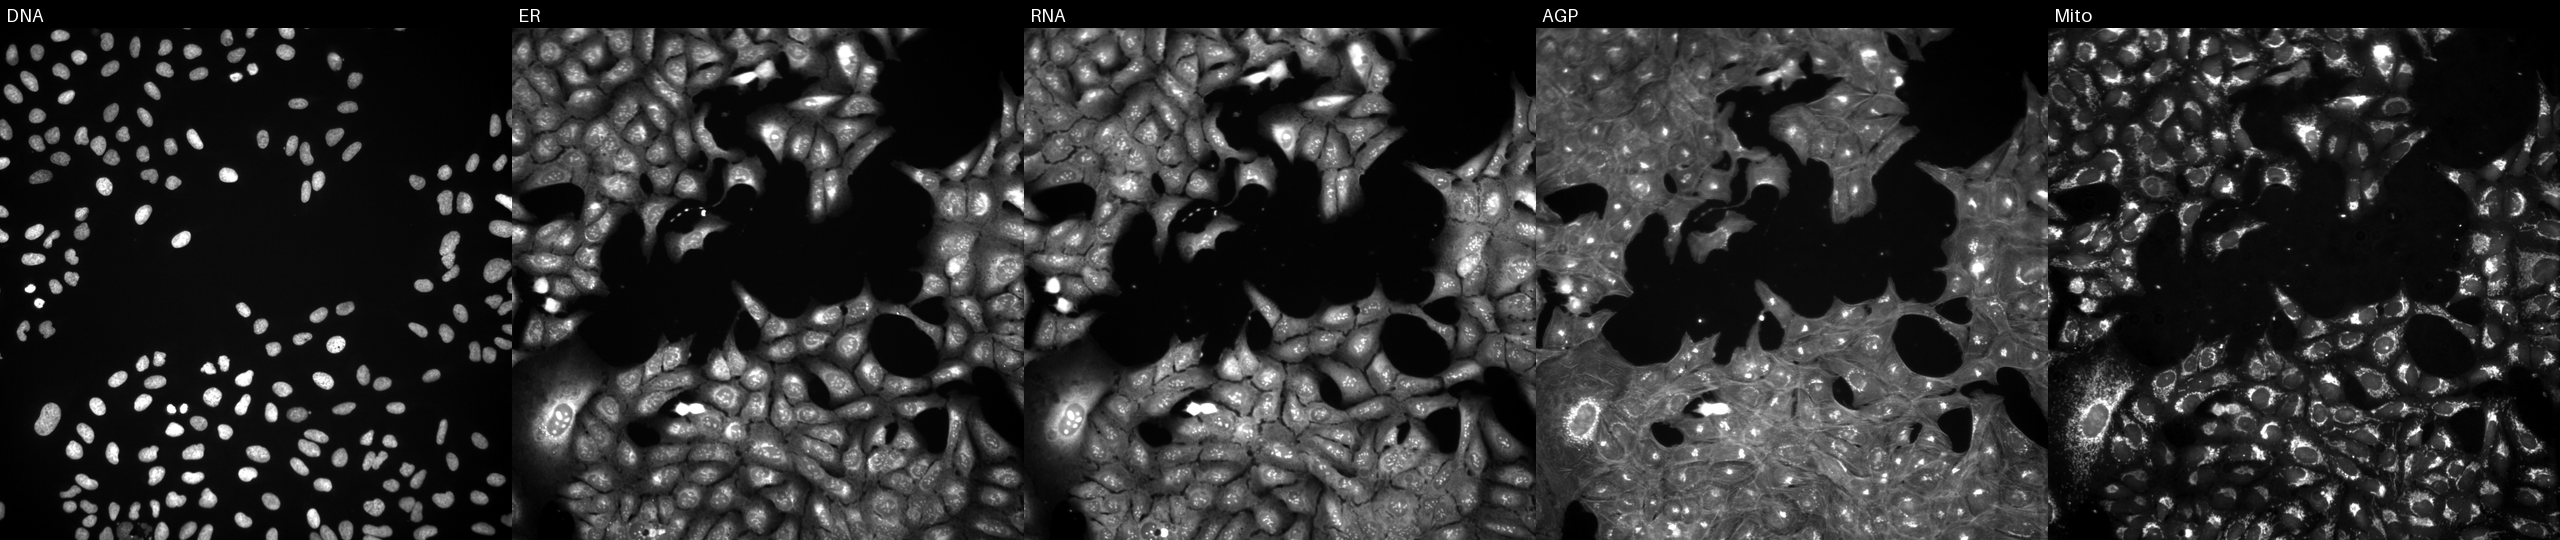
Five-channel Cell Painting image of U2OS cells treated with DMSO vehicle only (negative control). From left to right: DNA, ER, RNA, AGP, and Mito.